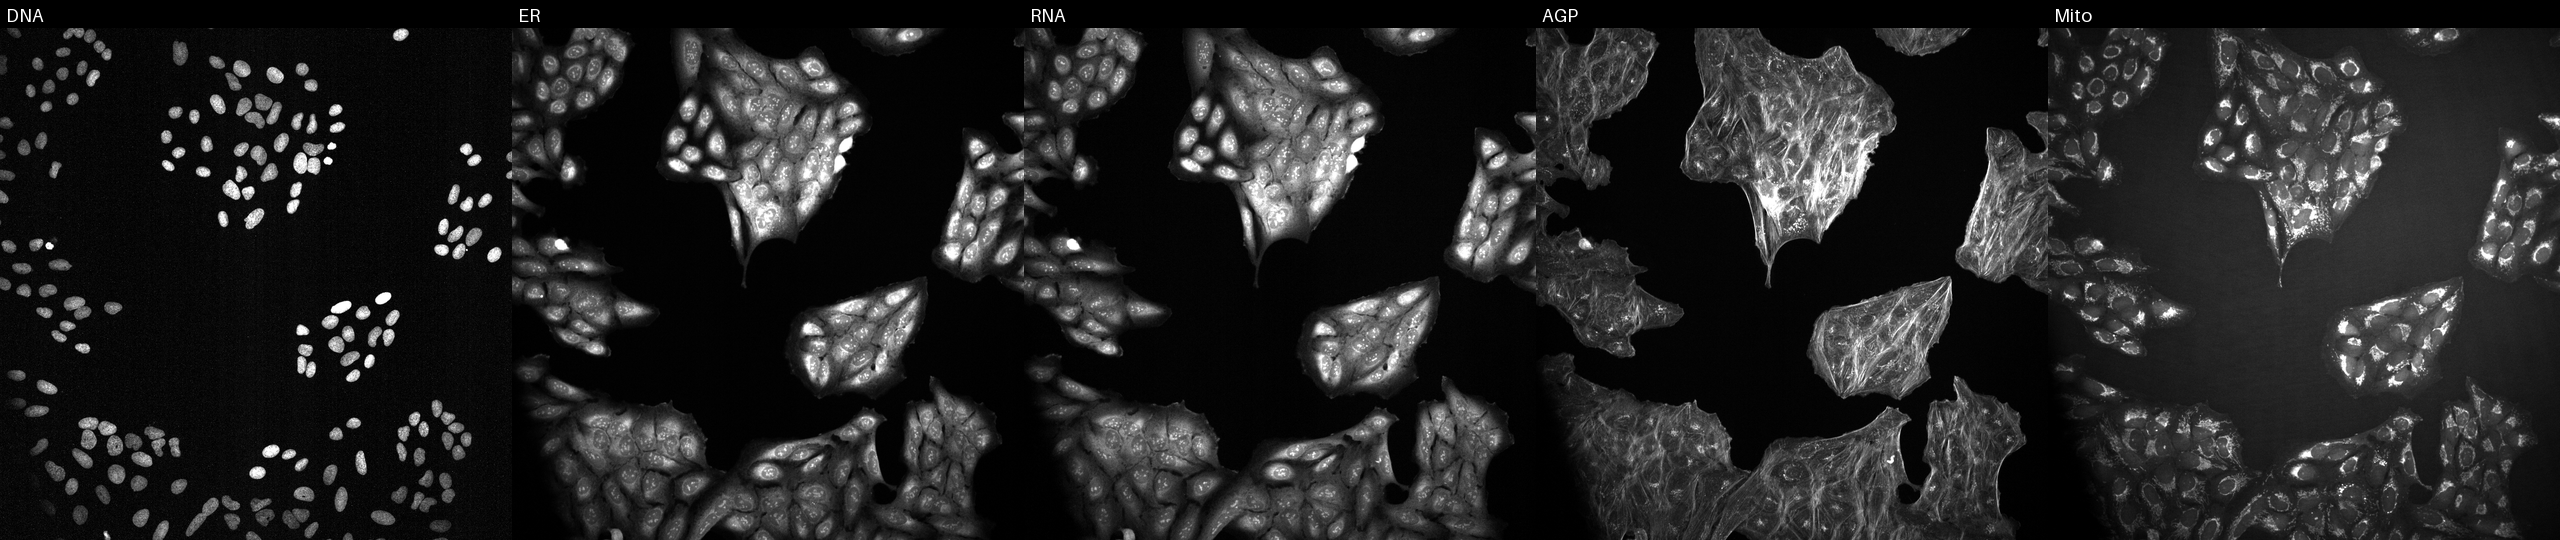
JUMP Cell Painting — TARGET2 plate. U2OS cells treated with a small-molecule compound (InChIKey ODUOJXZPIYUATO-UHFFFAOYSA-N) [SMILES: CC(=O)SCC(Cc1ccccc1)C(=O)NCC(=O)OCc1ccccc1] (JUMP id JCP2022_063174). Channels (left→right): Hoechst 33342, concanavalin A, SYTO 14, phalloidin and WGA, MitoTracker. Source 2, plate 1053599503, well F20.